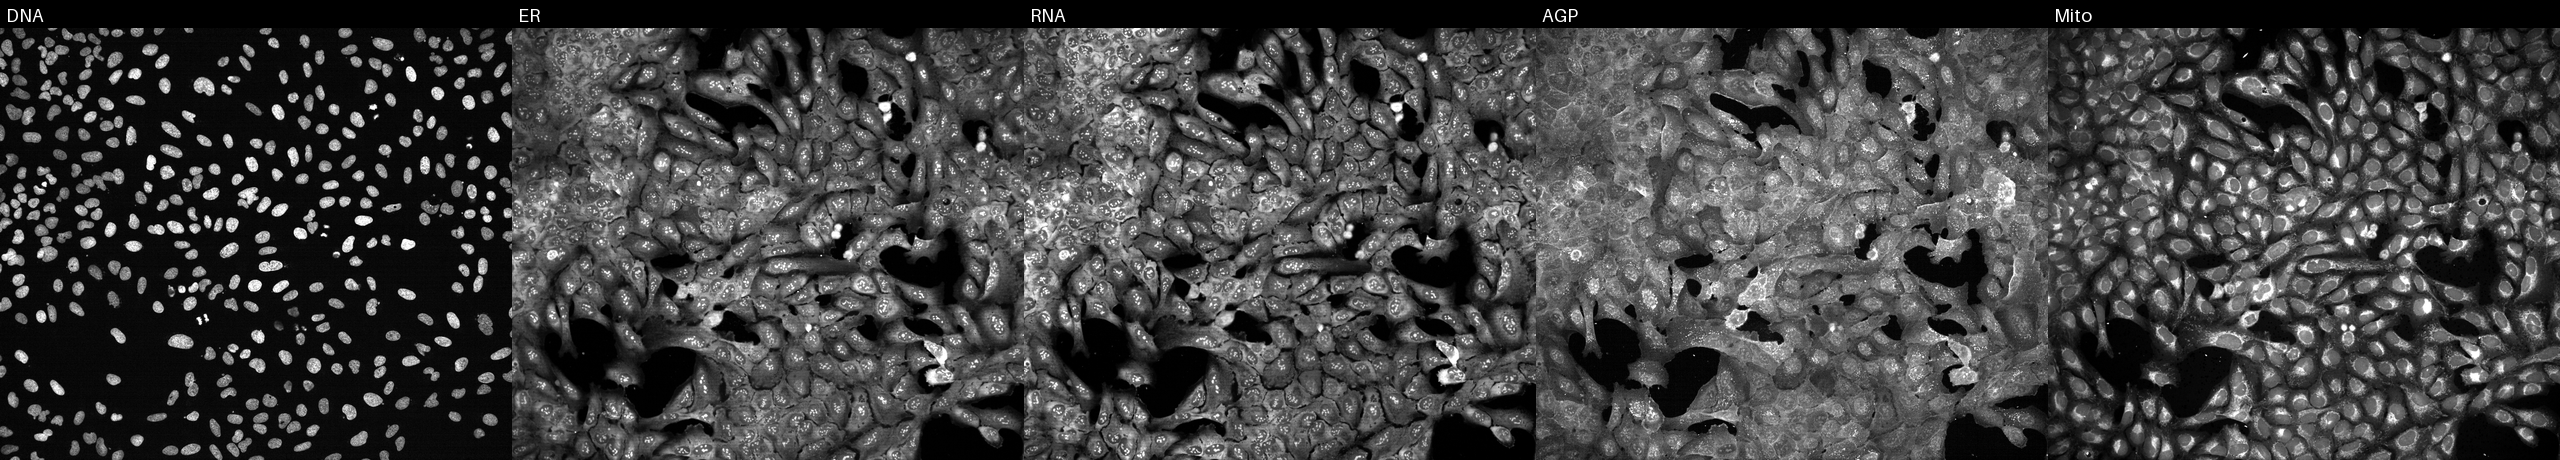
JUMP Cell Painting — CRISPR plate. U2OS cells CRISPR-edited to disrupt ADCY5 (JUMP id JCP2022_800219). Channels (left→right): DNA, ER, RNA, AGP, and Mito.